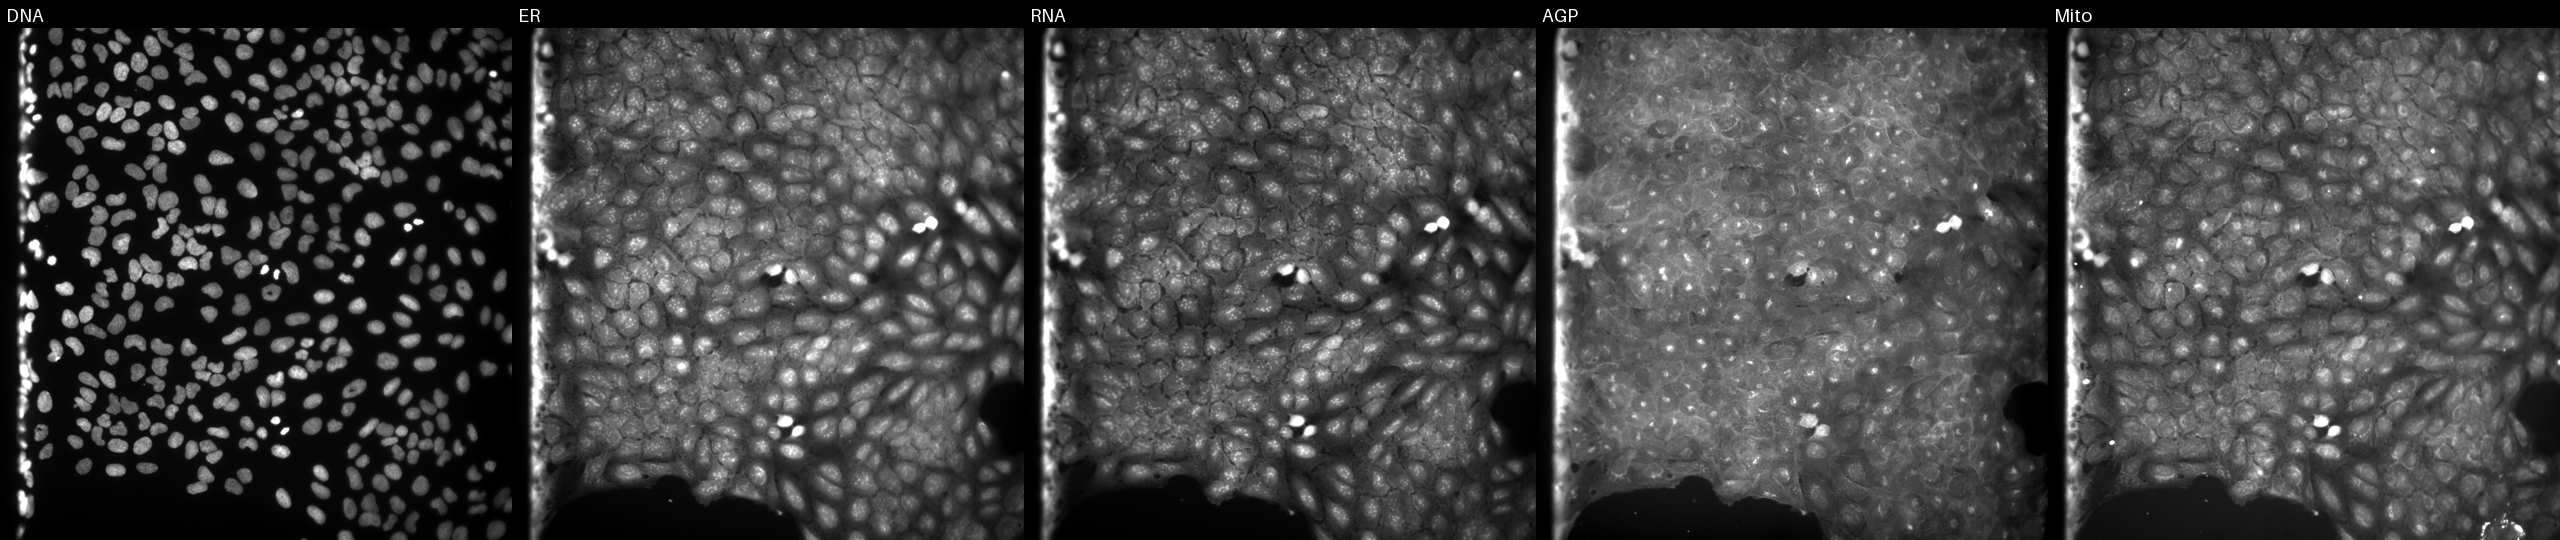
High-content fluorescence microscopy (Cell Painting). Cell line: U2OS. Perturbation: exposed to a small-molecule compound (InChIKey ZMYXXEWSYDZXHU-UHFFFAOYSA-N). The five panels, left to right, show DNA (nuclei); ER (endoplasmic reticulum); RNA (nucleoli and cytoplasmic RNA); AGP (actin cytoskeleton, Golgi, and plasma membrane); Mito (mitochondria).